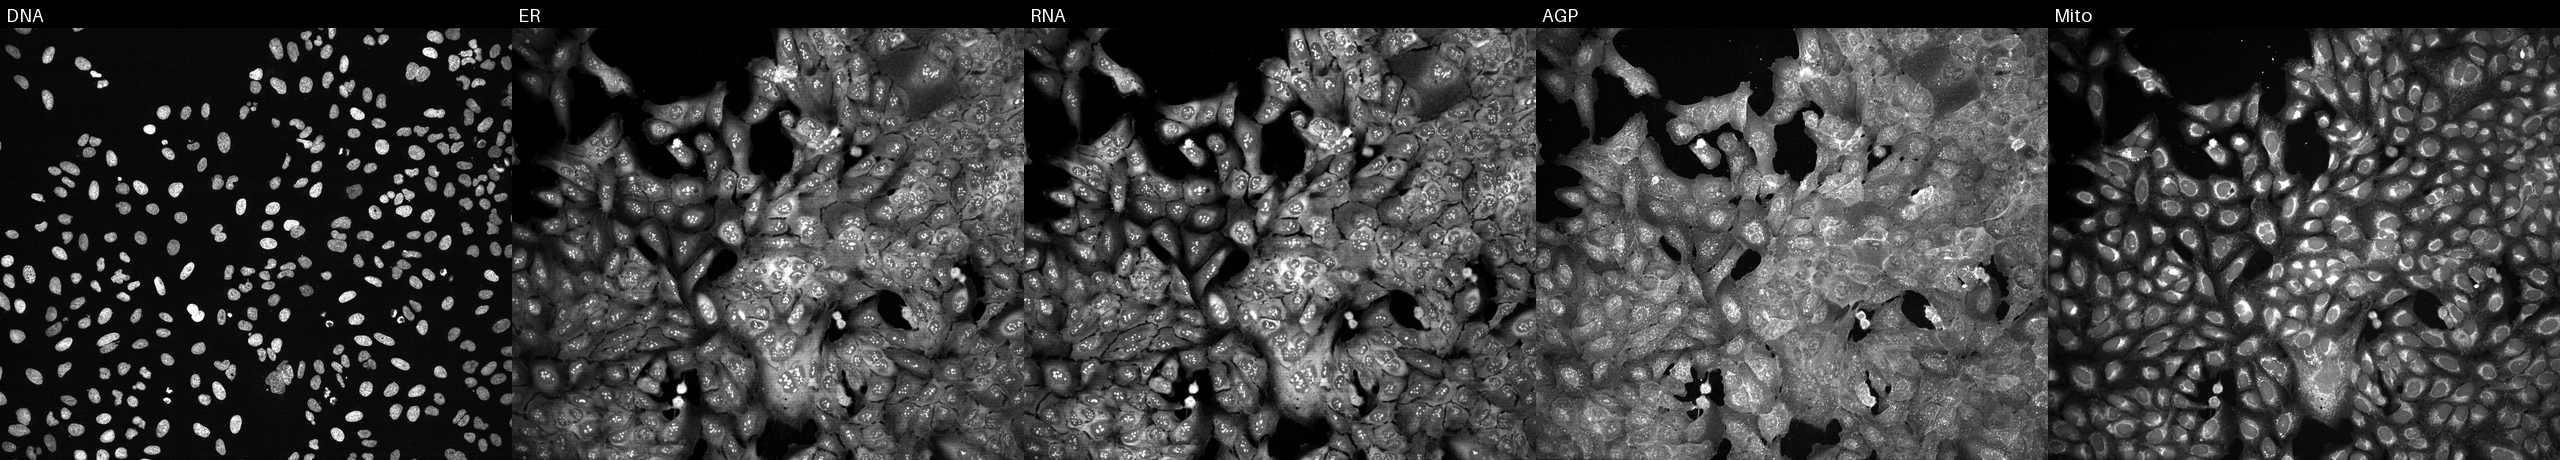
This image strip shows the five Cell Painting channels for a single field of U2OS cells CRISPR-edited to disrupt MPP6. Channels (left→right): Hoechst 33342, concanavalin A, SYTO 14, phalloidin and WGA, MitoTracker. Source 13, plate CP-CC9-R5-01, well K14.